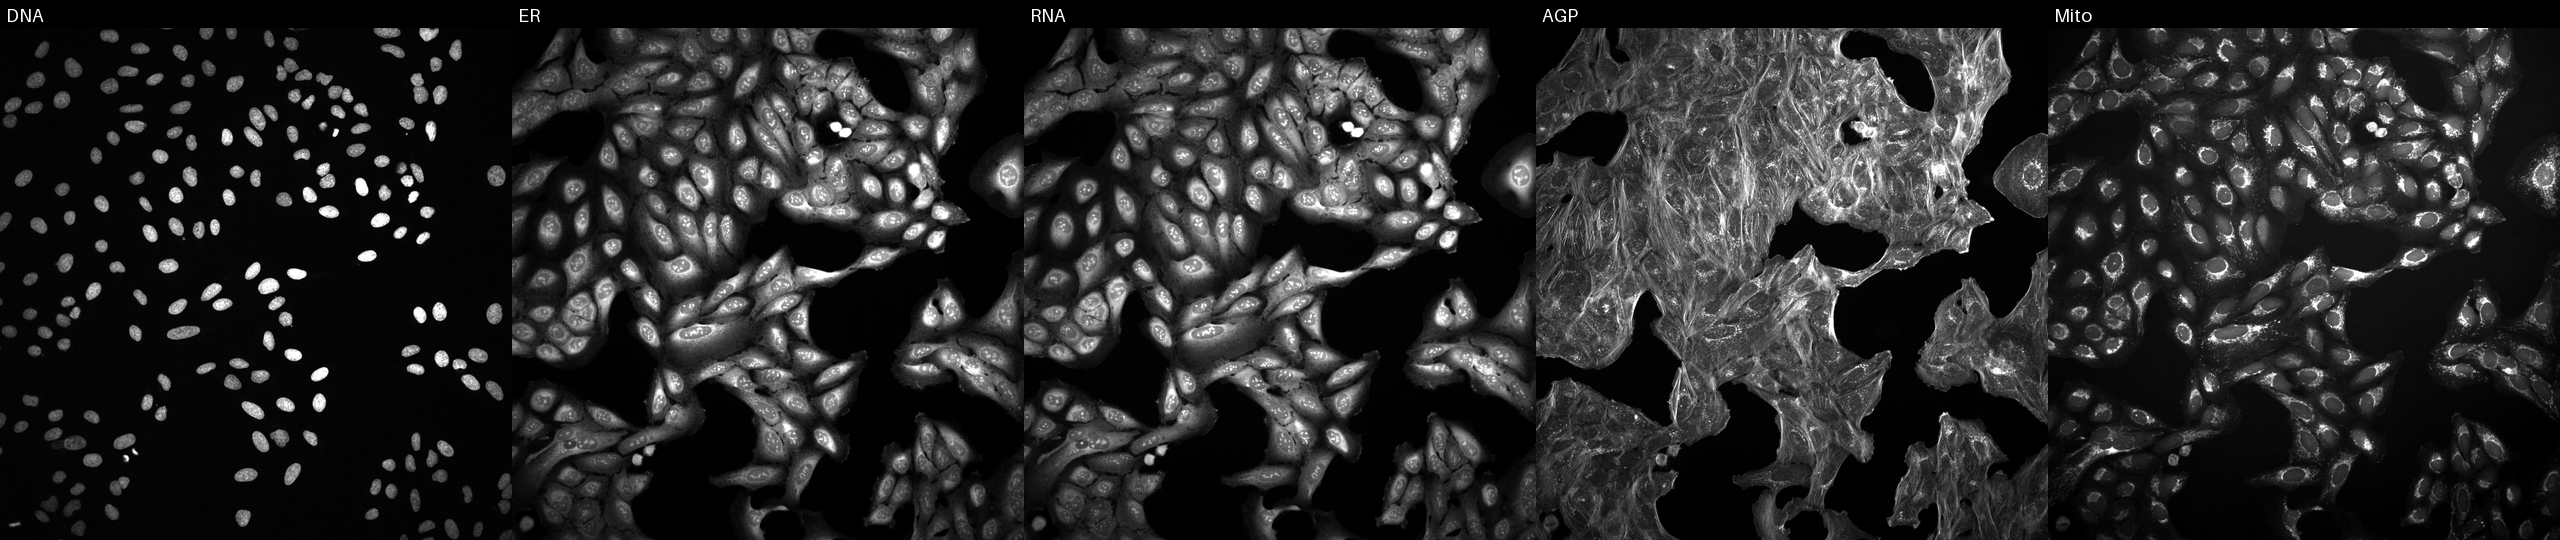
JUMP Cell Painting — TARGET2 plate. U2OS cells exposed to the positive-control compound aloxistatin. From left to right: DNA, ER, RNA, AGP, and Mito.